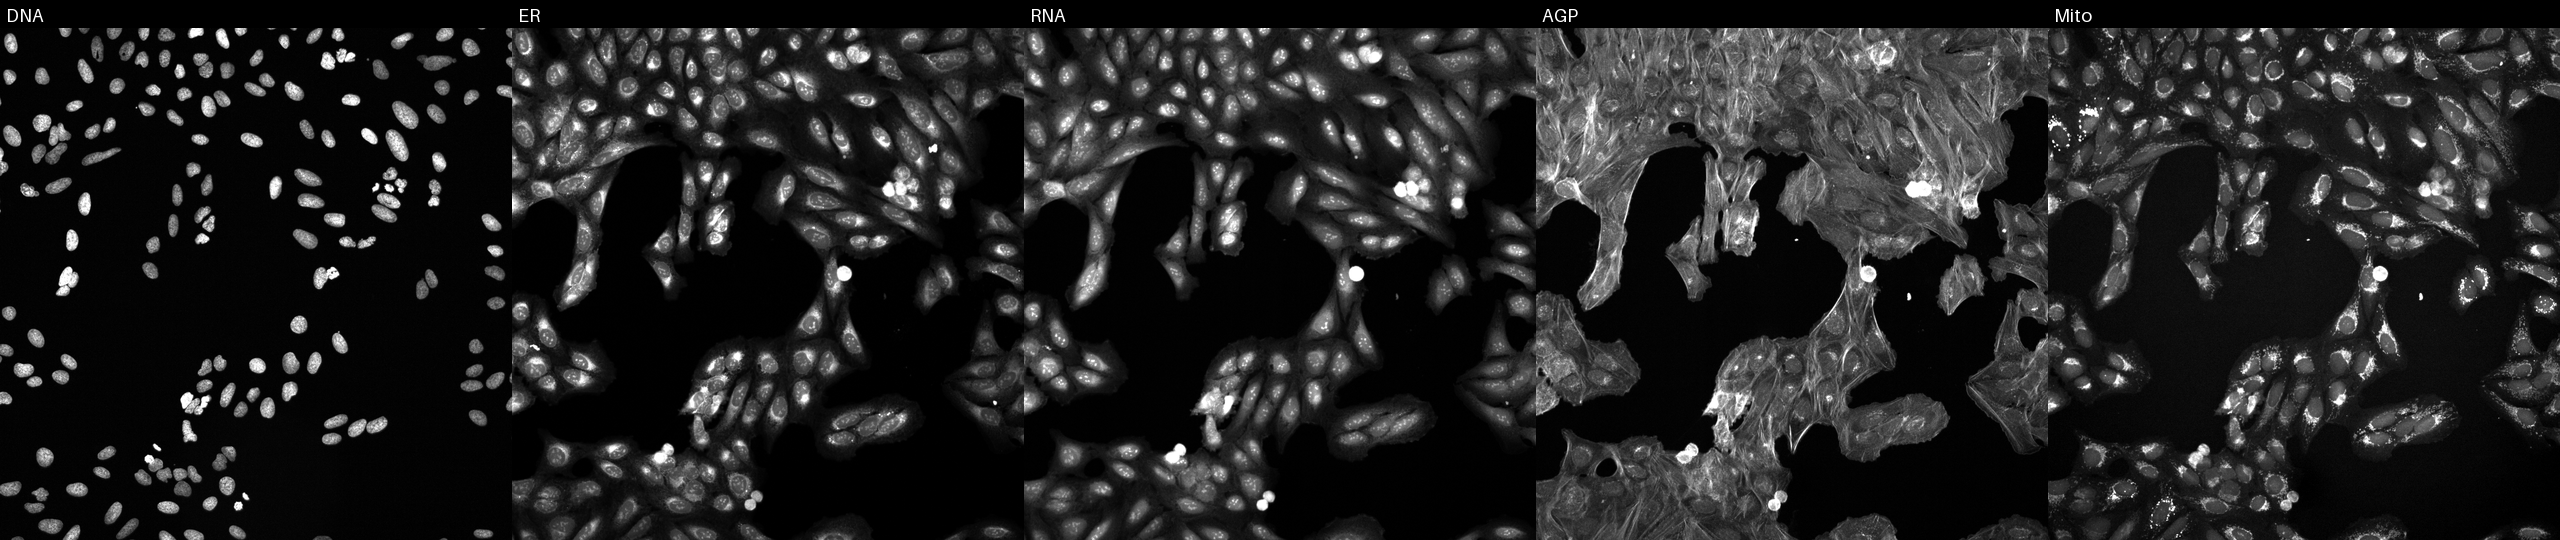
U2OS cells, Cell Painting assay, treated with a small-molecule compound (InChIKey WOJGWMNVJVXQJH-UHFFFAOYSA-N) (JUMP id JCP2022_100106). Panels show, left to right, DNA, ER, RNA, AGP, and Mito. Each panel is percentile-stretched 16-bit fluorescence.